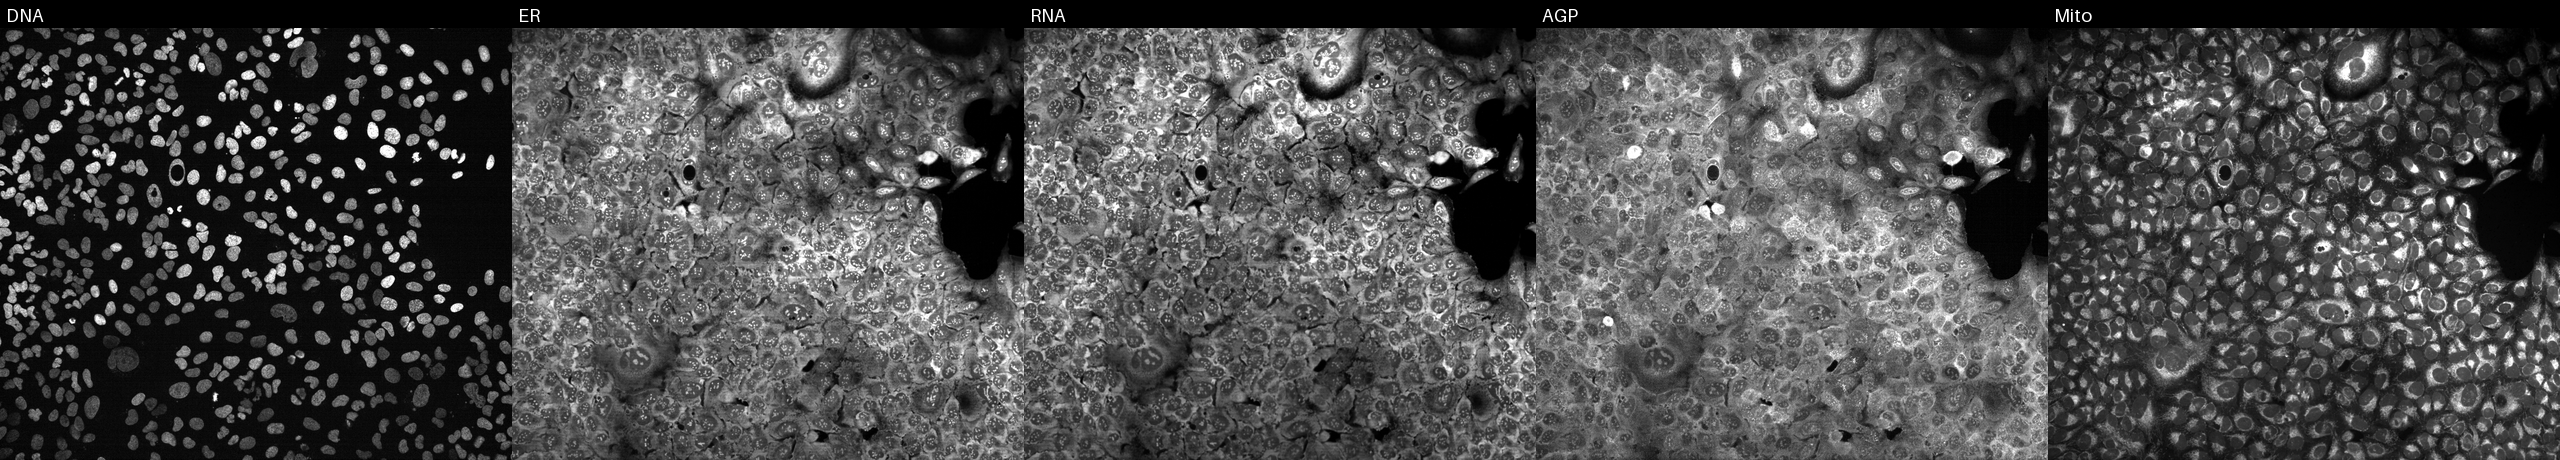
From left to right: DNA, ER, RNA, AGP, and Mito. U2OS osteosarcoma cells CRISPR-edited to disrupt HLA-DOB. Cell Painting assay, JUMP-CP dataset.